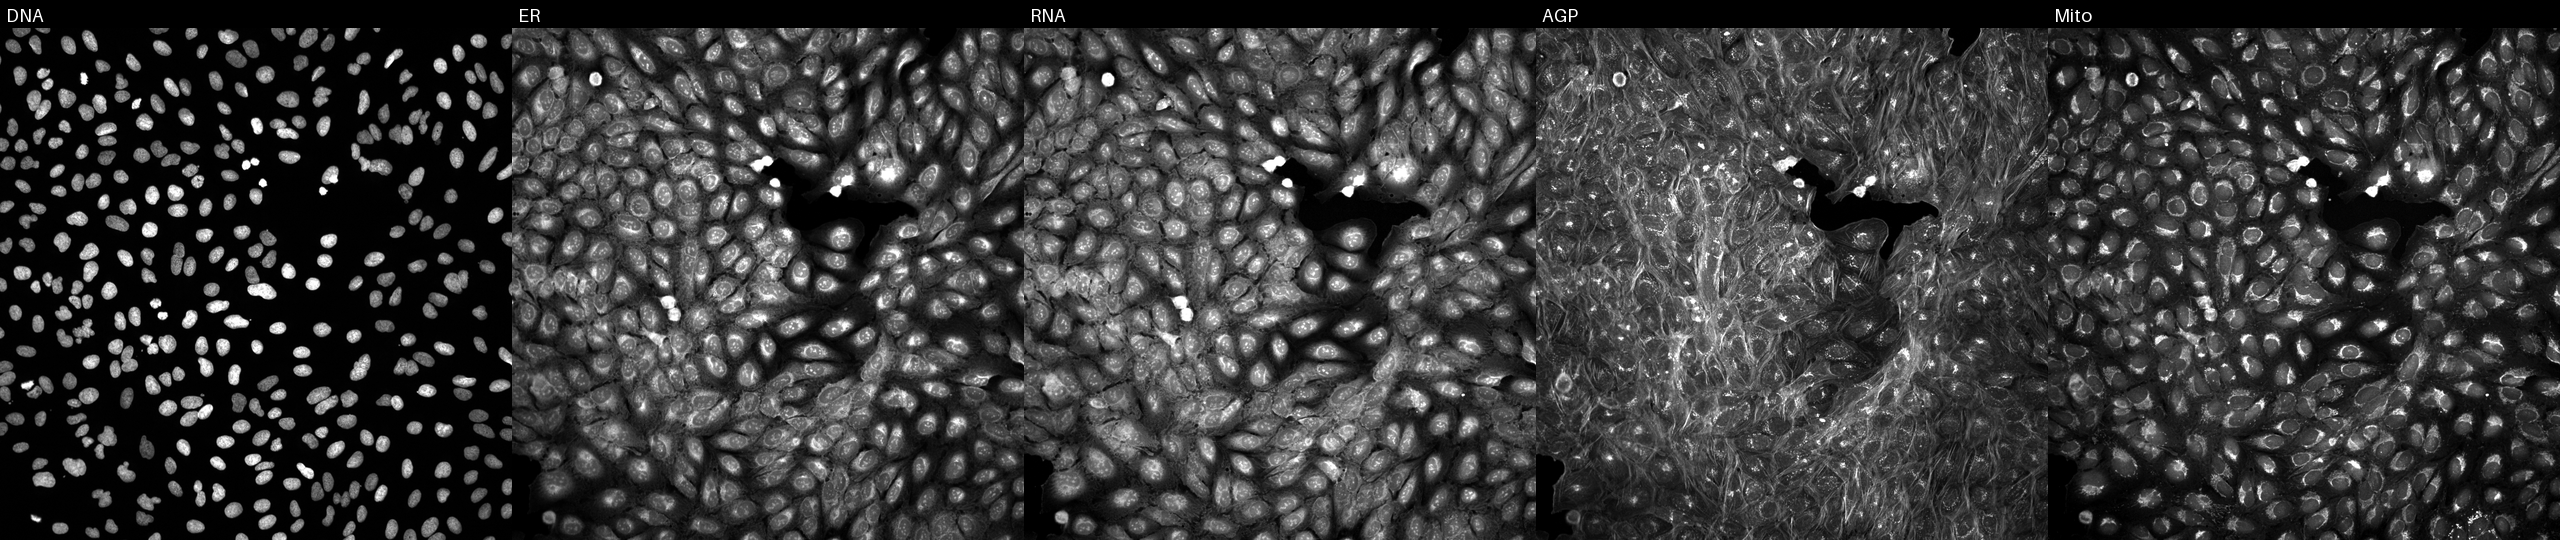
Panels show, left to right, DNA (nuclei); ER (endoplasmic reticulum); RNA (nucleoli and cytoplasmic RNA); AGP (actin cytoskeleton, Golgi, and plasma membrane); Mito (mitochondria). U2OS osteosarcoma cells exposed to a small-molecule compound (InChIKey UMUPQWIGCOZEOY-UHFFFAOYSA-N) (JUMP id JCP2022_090205). Cell Painting assay, JUMP-CP dataset. Source 5, plate ACPJUM032, well D24.